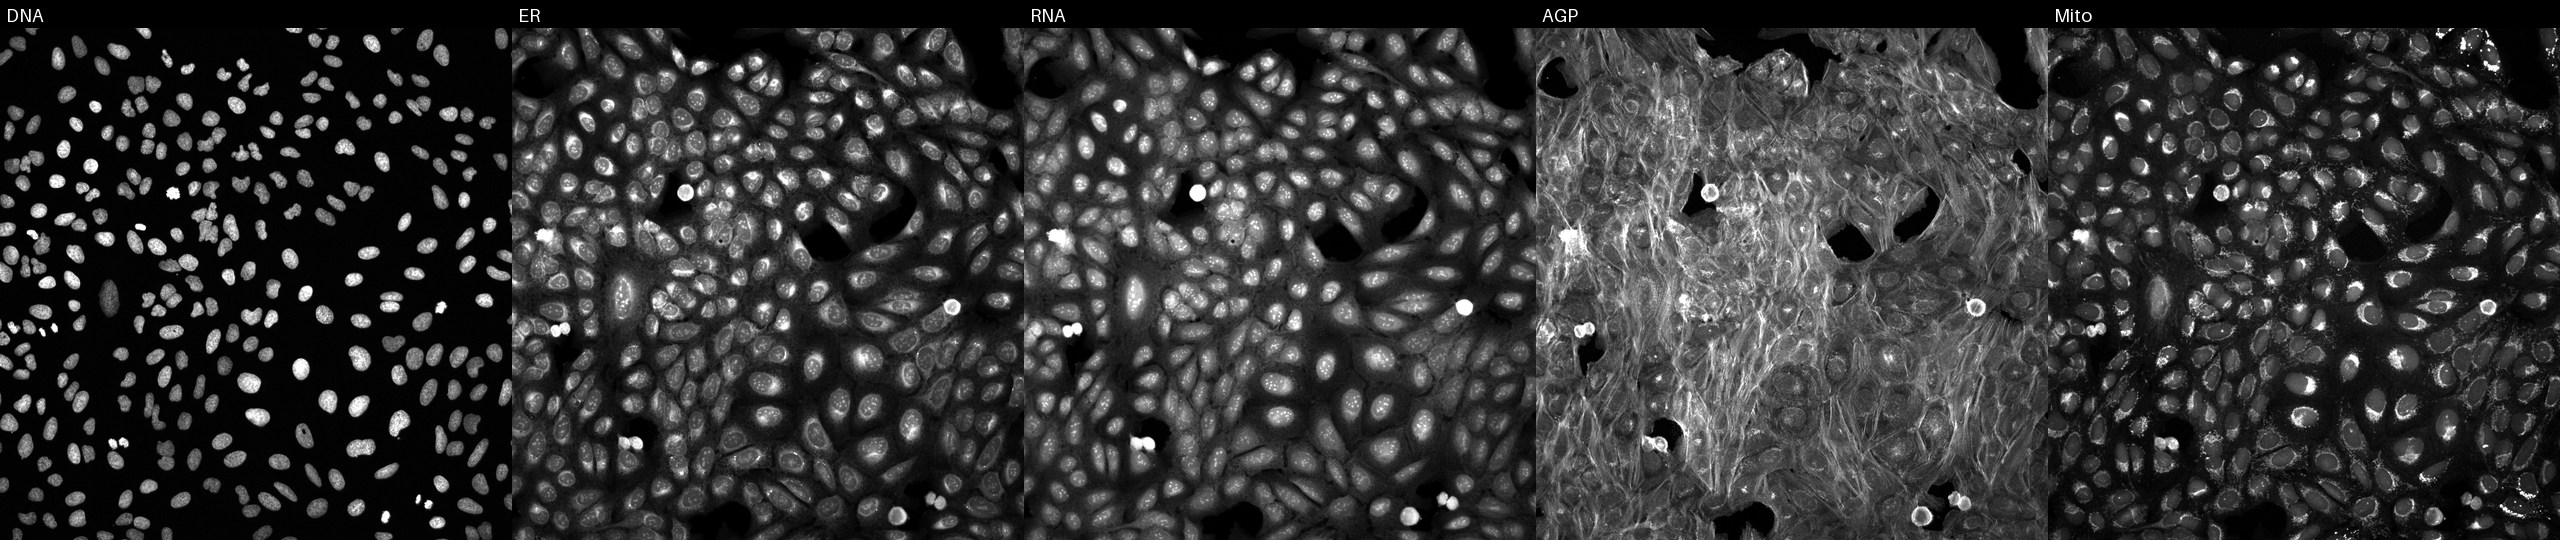
U2OS cells, Cell Painting assay, treated with a small-molecule compound (InChIKey FZJLDYUUNRIVCQ-UHFFFAOYSA-N) (JUMP id JCP2022_023971). From left to right: DNA (nuclei); ER (endoplasmic reticulum); RNA (nucleoli and cytoplasmic RNA); AGP (actin cytoskeleton, Golgi, and plasma membrane); Mito (mitochondria). Each panel is percentile-stretched 16-bit fluorescence.